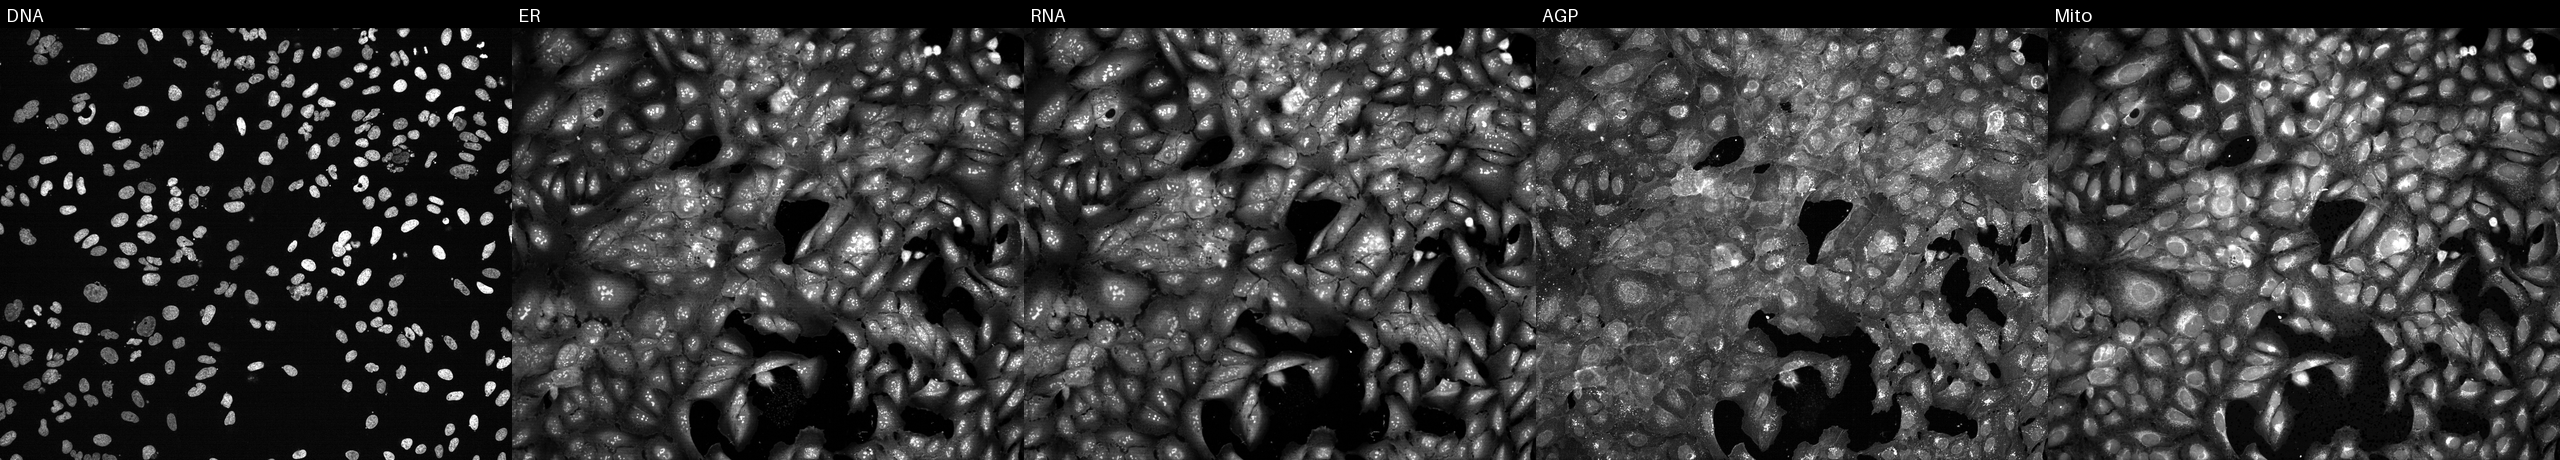
Panels show, left to right, DNA (nuclei); ER (endoplasmic reticulum); RNA (nucleoli and cytoplasmic RNA); AGP (actin cytoskeleton, Golgi, and plasma membrane); Mito (mitochondria). U2OS osteosarcoma cells CRISPR-edited to disrupt TUBG1 (JUMP id JCP2022_807400). Cell Painting assay, JUMP-CP dataset.